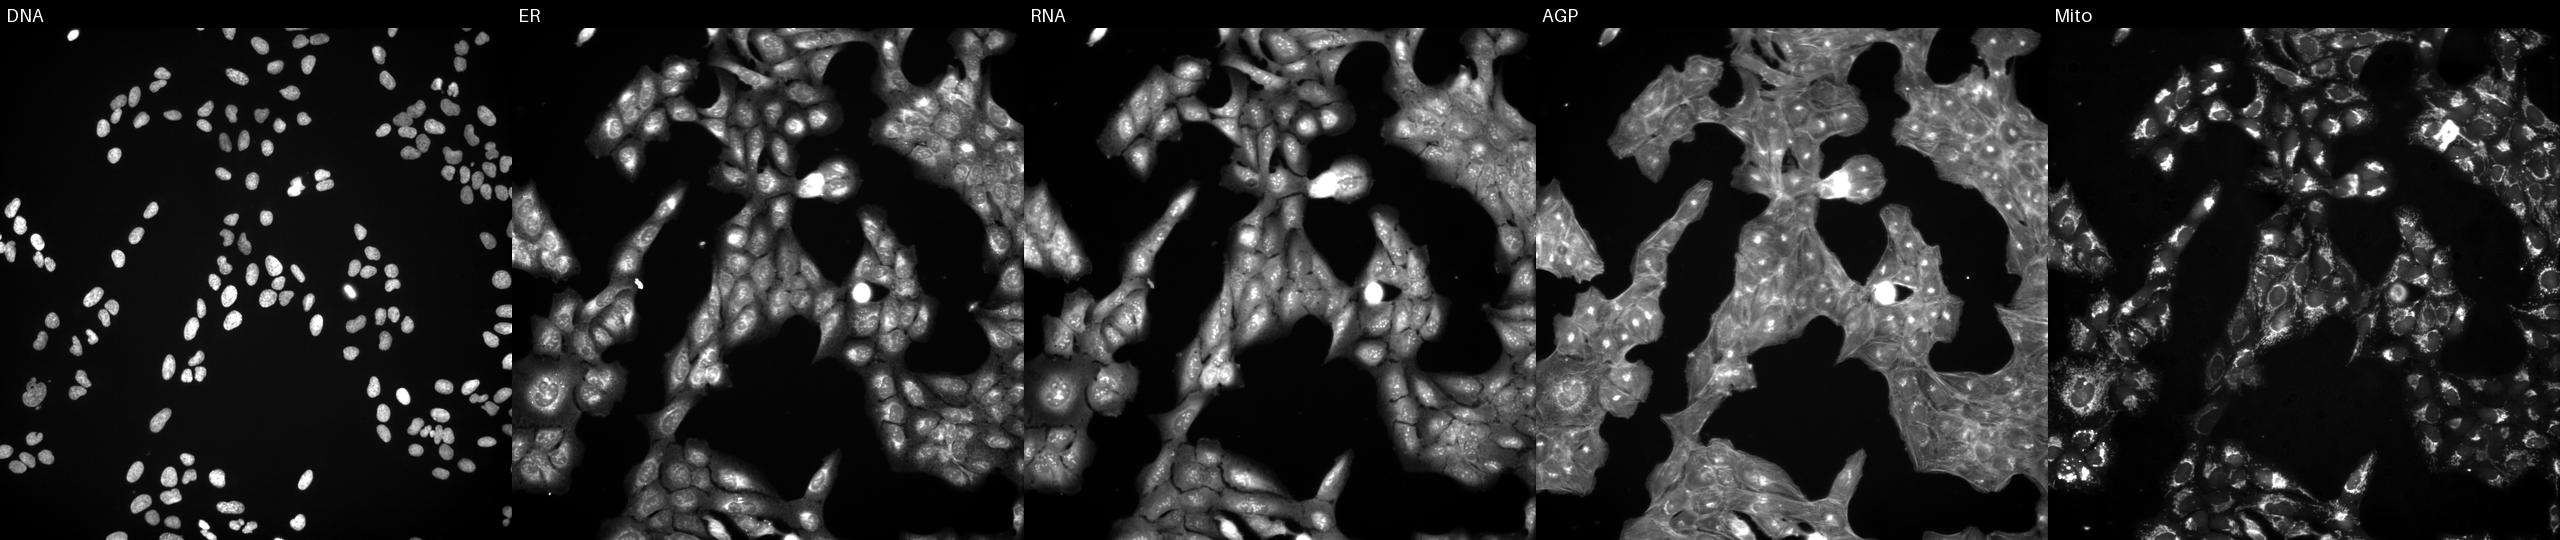
This image strip shows the five Cell Painting channels for a single field of U2OS cells perturbed with a small-molecule compound (InChIKey NGTDJJKTGRNNAU-UHFFFAOYSA-N) [SMILES: OC(Cc1ccncc1)C(Cl)(Cl)Cl] (JUMP id JCP2022_058889). Panels show, left to right, DNA, ER, RNA, AGP, and Mito.